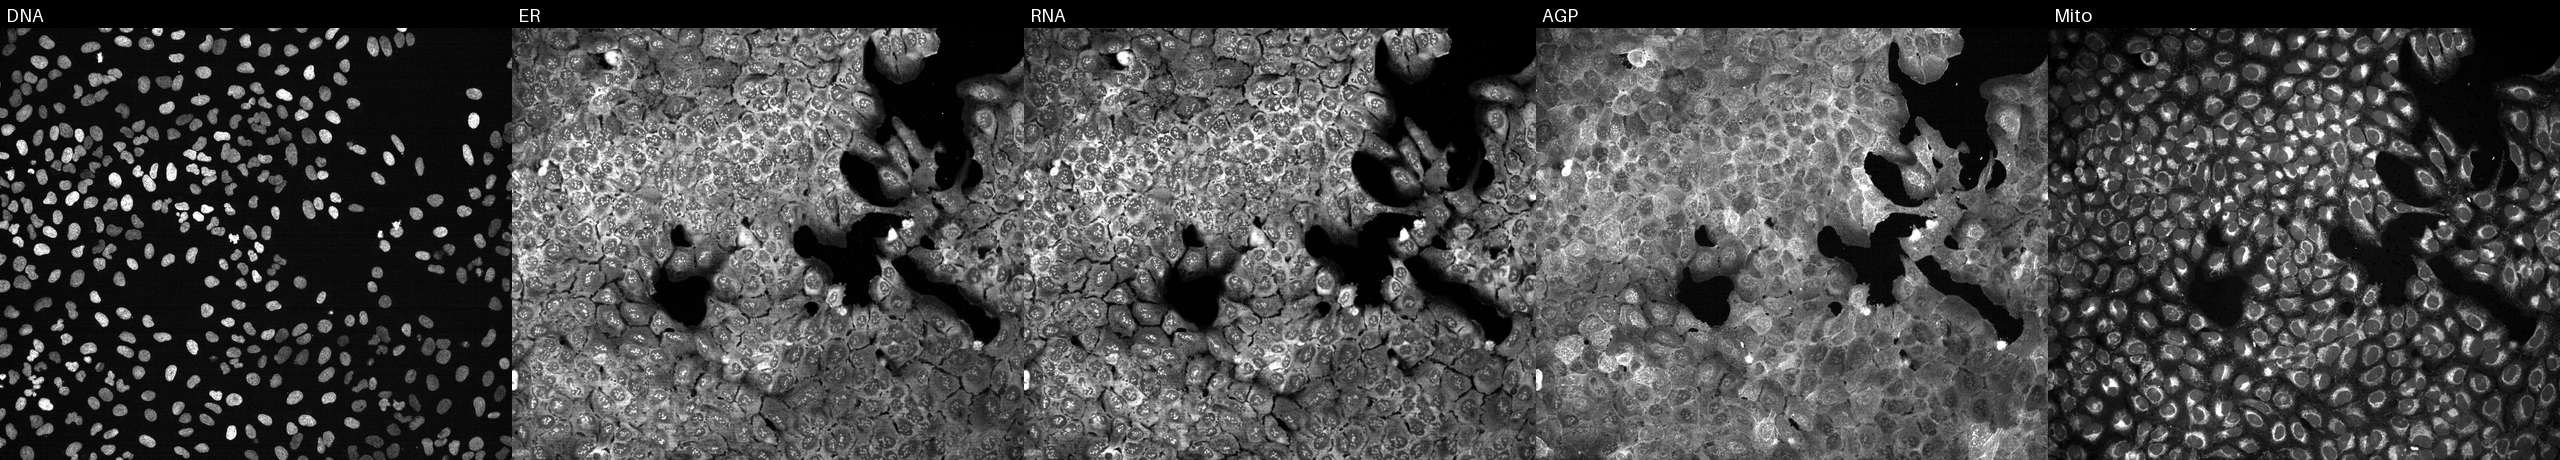
U2OS cells, Cell Painting assay, following CRISPR knockout of IL1RAPL1. From left to right: Hoechst 33342, concanavalin A, SYTO 14, phalloidin and WGA, MitoTracker. Each panel is percentile-stretched 16-bit fluorescence. Source 13, plate CP-CC9-R2-02, well G17.